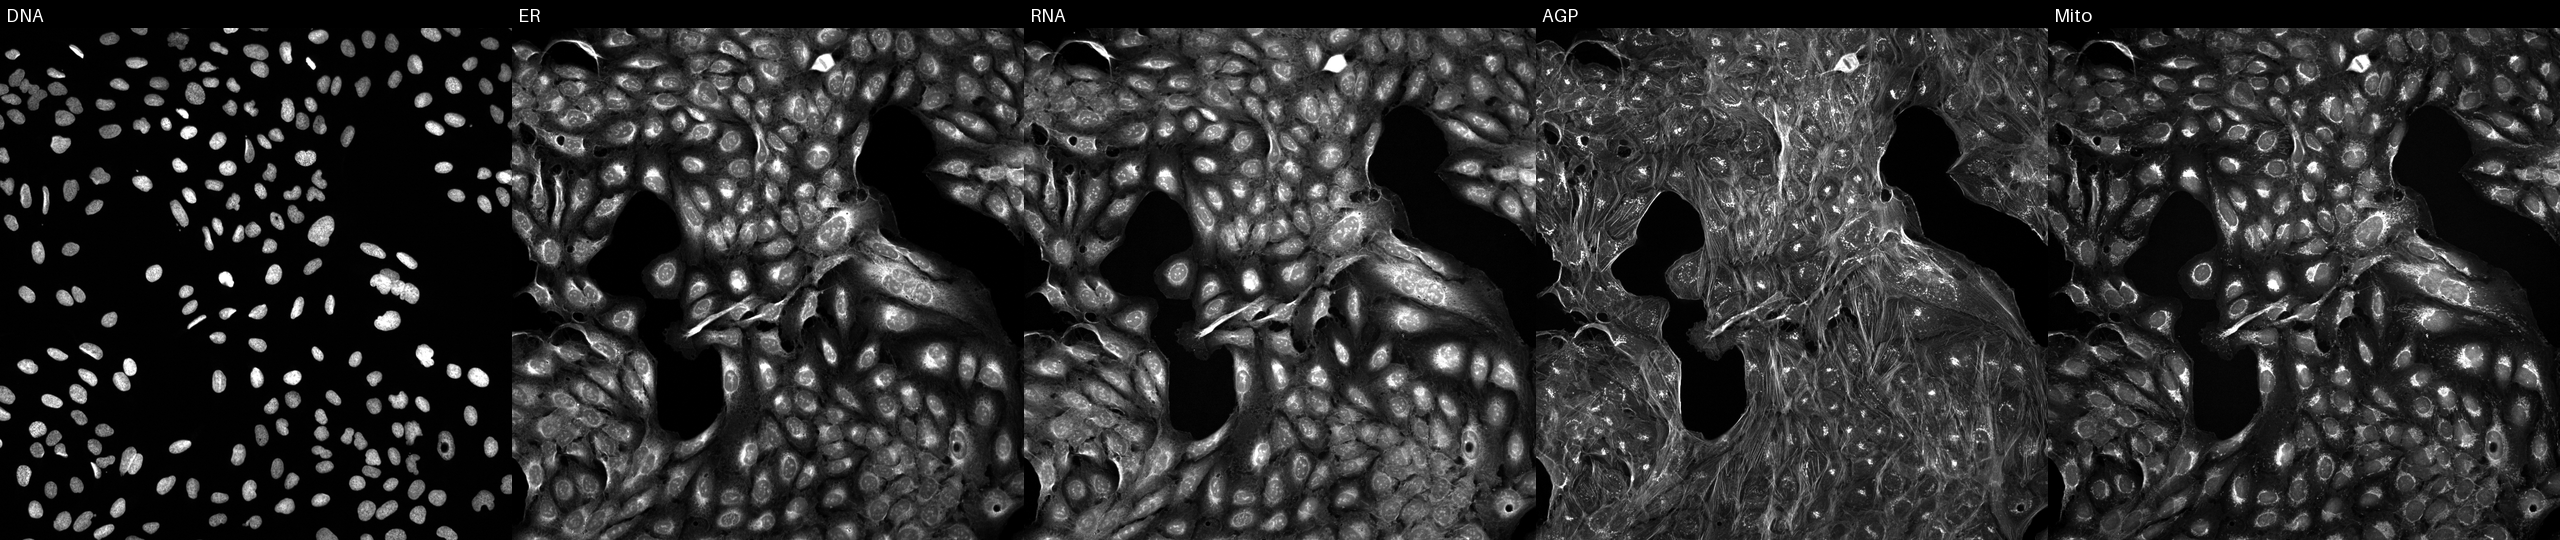
U2OS cells, Cell Painting assay, treated with a small-molecule compound (InChIKey XLSYZSRXVVCHLS-UHFFFAOYSA-N). From left to right: DNA (nuclei); ER (endoplasmic reticulum); RNA (nucleoli and cytoplasmic RNA); AGP (actin cytoskeleton, Golgi, and plasma membrane); Mito (mitochondria). Each panel is percentile-stretched 16-bit fluorescence.